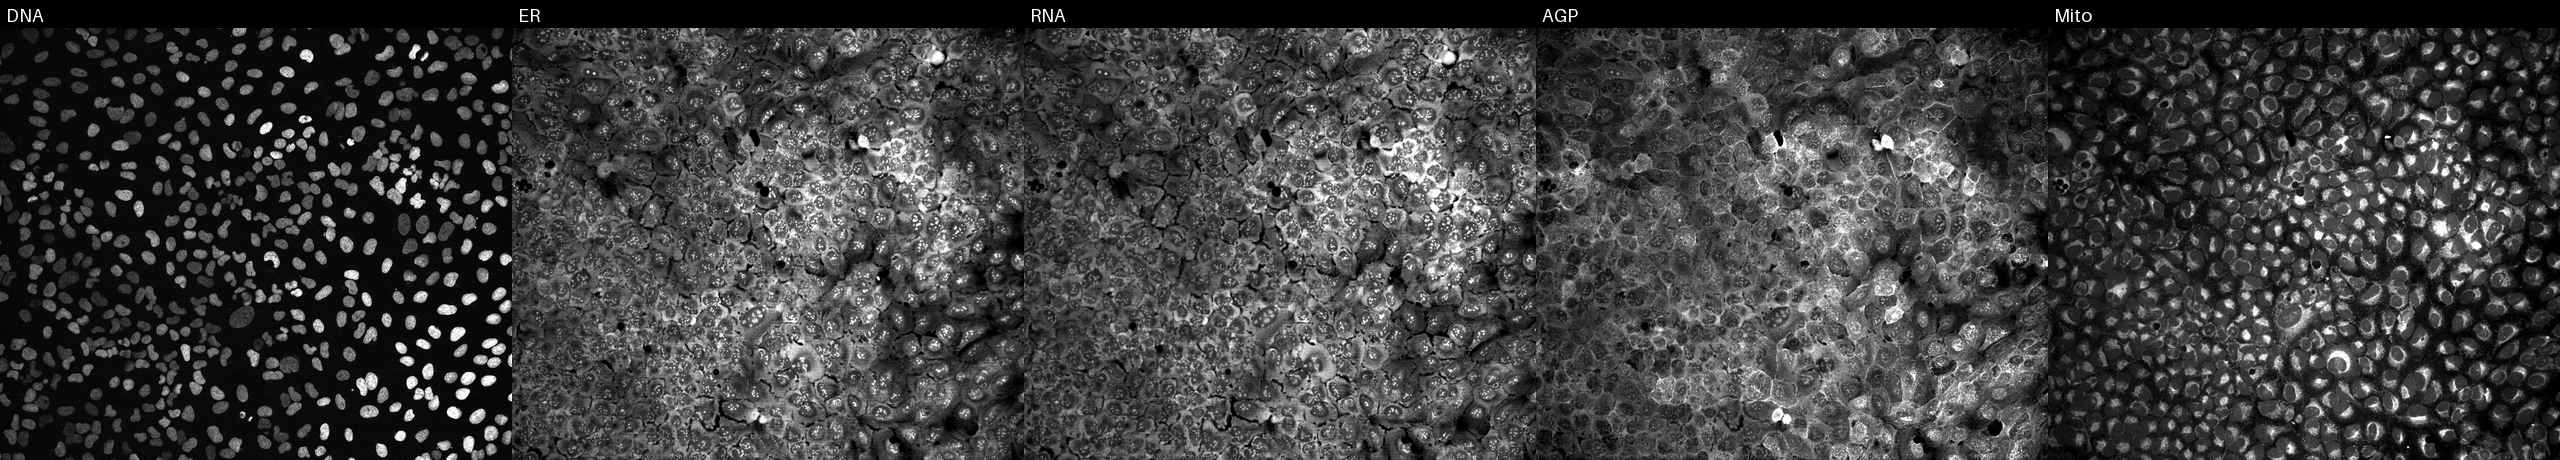
JUMP Cell Painting — CRISPR plate. U2OS cells with ENDOG knocked out by CRISPR (JUMP id JCP2022_802108). Channels (left→right): DNA (nuclei); ER (endoplasmic reticulum); RNA (nucleoli and cytoplasmic RNA); AGP (actin cytoskeleton, Golgi, and plasma membrane); Mito (mitochondria).